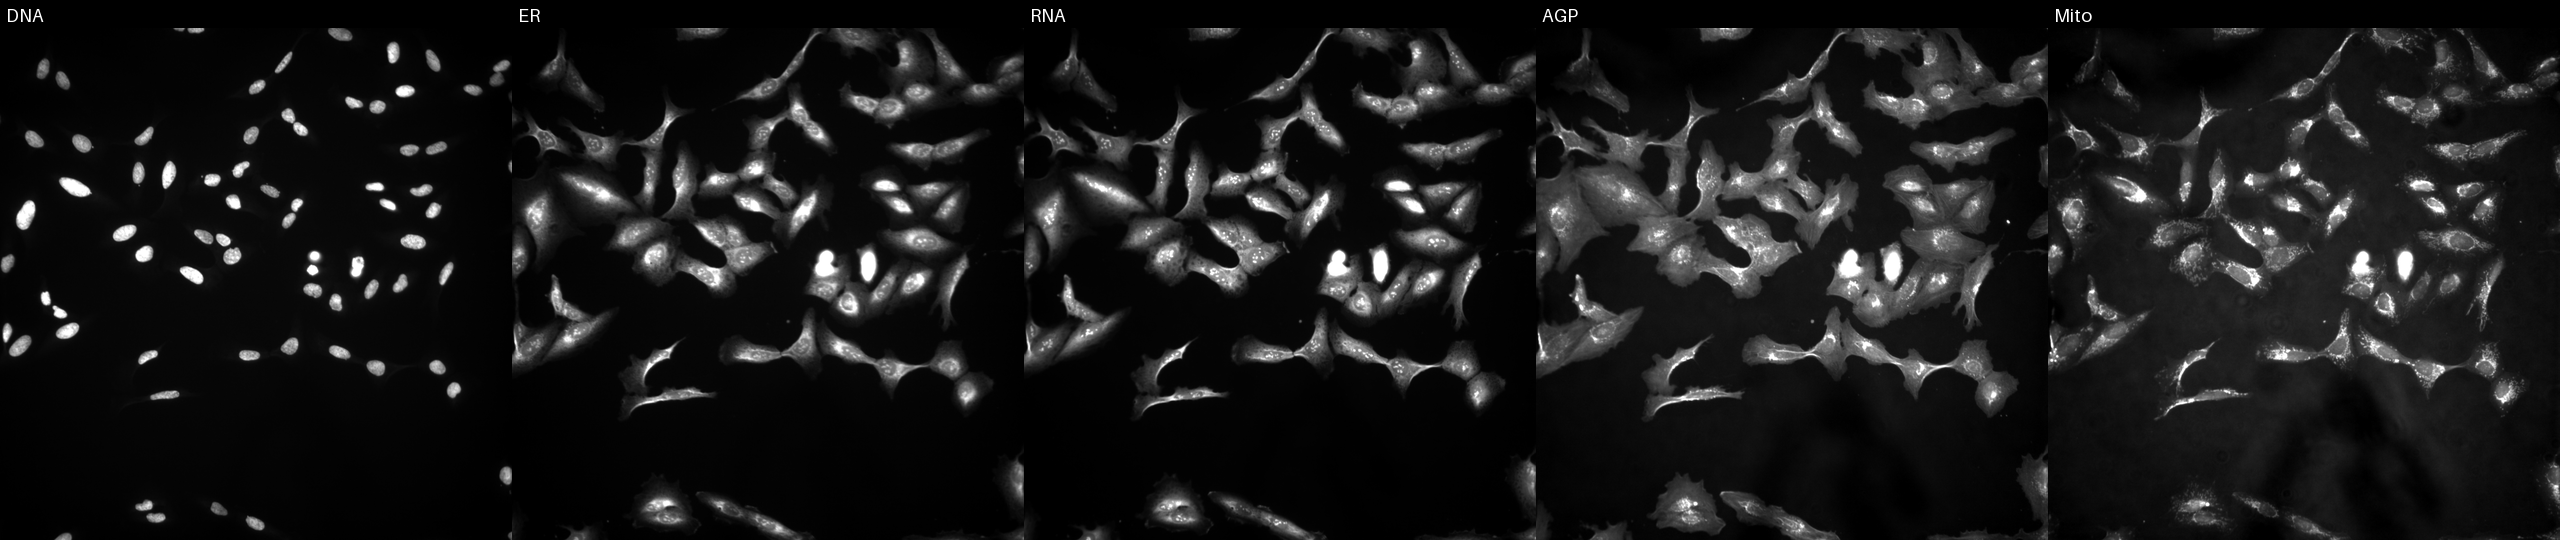
JUMP Cell Painting — ORF plate. U2OS cells untreated (empty-well control) (JUMP id JCP2022_999999). Panels show, left to right, Hoechst 33342, concanavalin A, SYTO 14, phalloidin and WGA, MitoTracker.